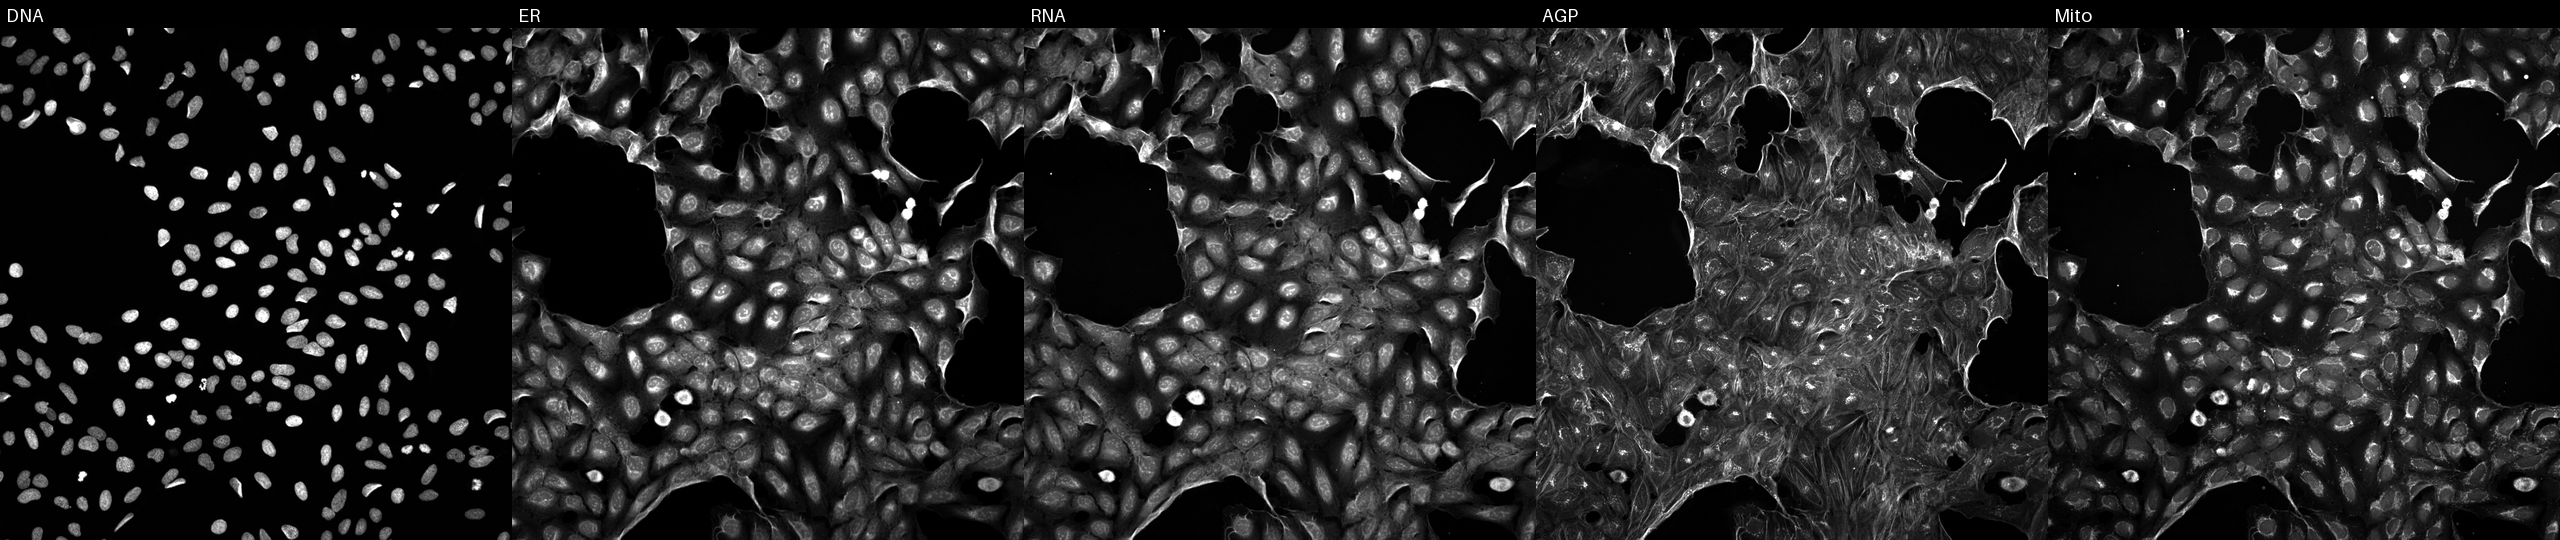
This image strip shows the five Cell Painting channels for a single field of U2OS cells exposed to a small-molecule compound (InChIKey TYNLGDBUJLVSMA-UHFFFAOYSA-N) (JUMP id JCP2022_087562). From left to right: DNA, ER, RNA, AGP, and Mito.